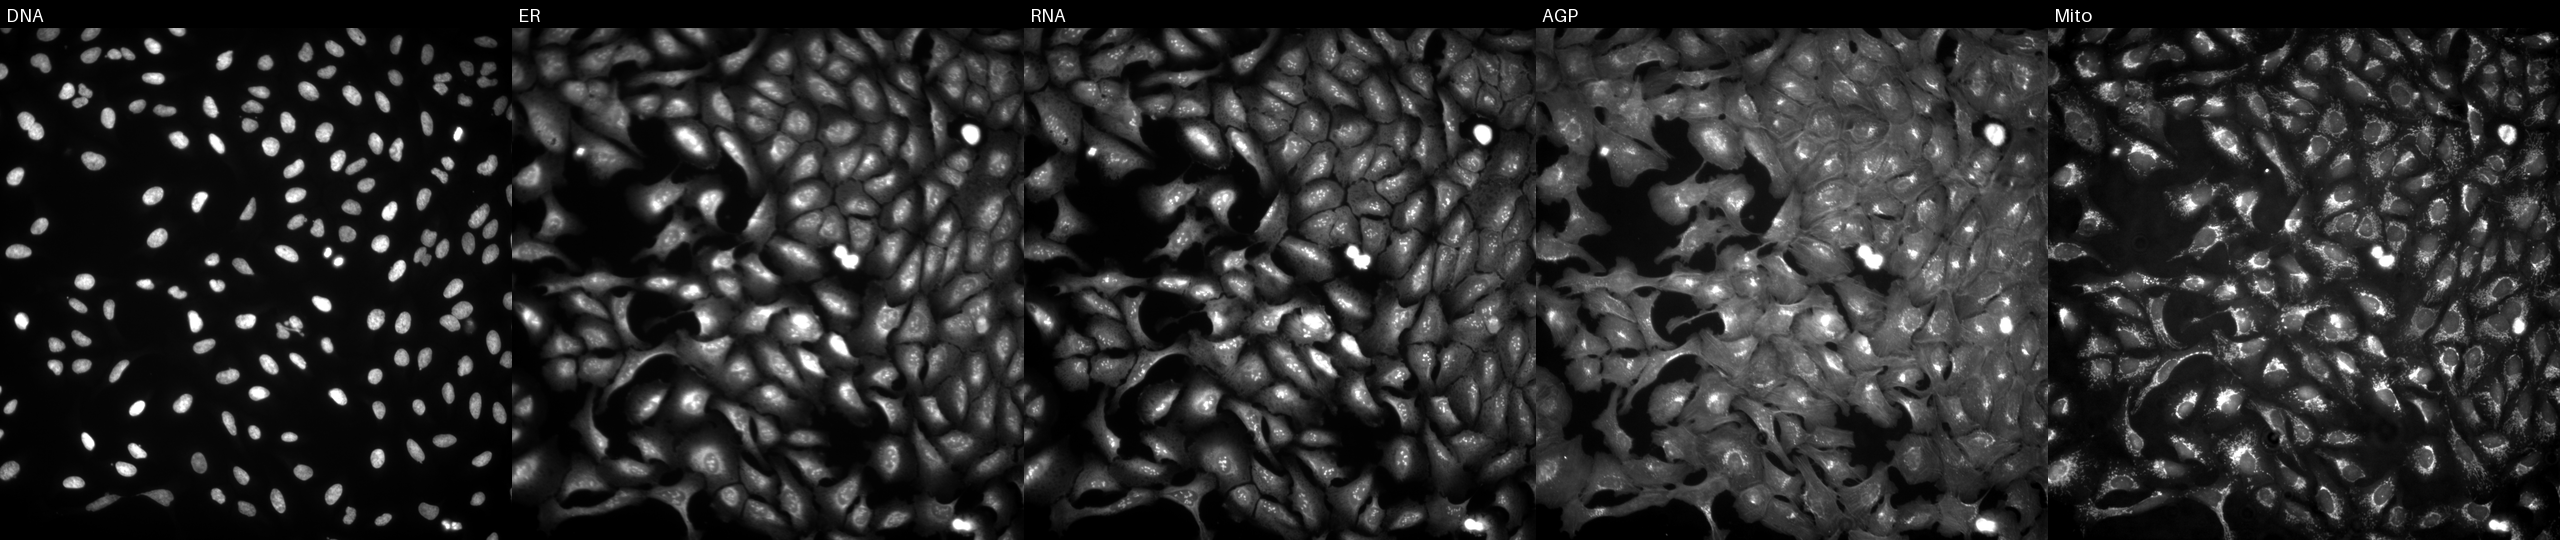
U2OS cells, Cell Painting assay, overexpressing RBM4 via ORF transduction (JUMP id JCP2022_901295). The five panels, left to right, show DNA (nuclei); ER (endoplasmic reticulum); RNA (nucleoli and cytoplasmic RNA); AGP (actin cytoskeleton, Golgi, and plasma membrane); Mito (mitochondria). Each panel is percentile-stretched 16-bit fluorescence.